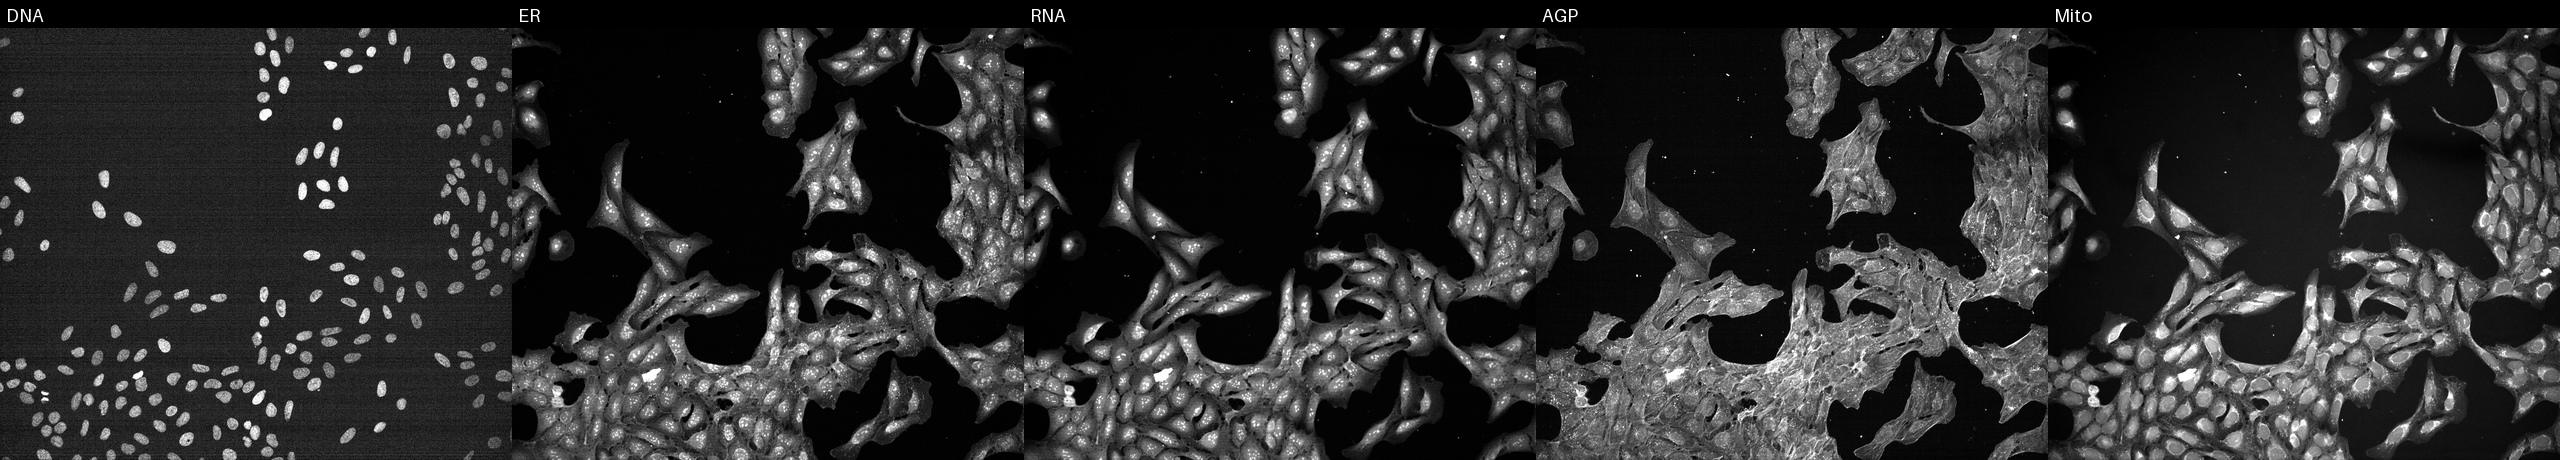
High-content fluorescence microscopy (Cell Painting). Cell line: U2OS. Perturbation: treated with a small-molecule compound. Panels show, left to right, DNA, ER, RNA, AGP, and Mito. Source 7, plate CP1-SC1-25, well A24.